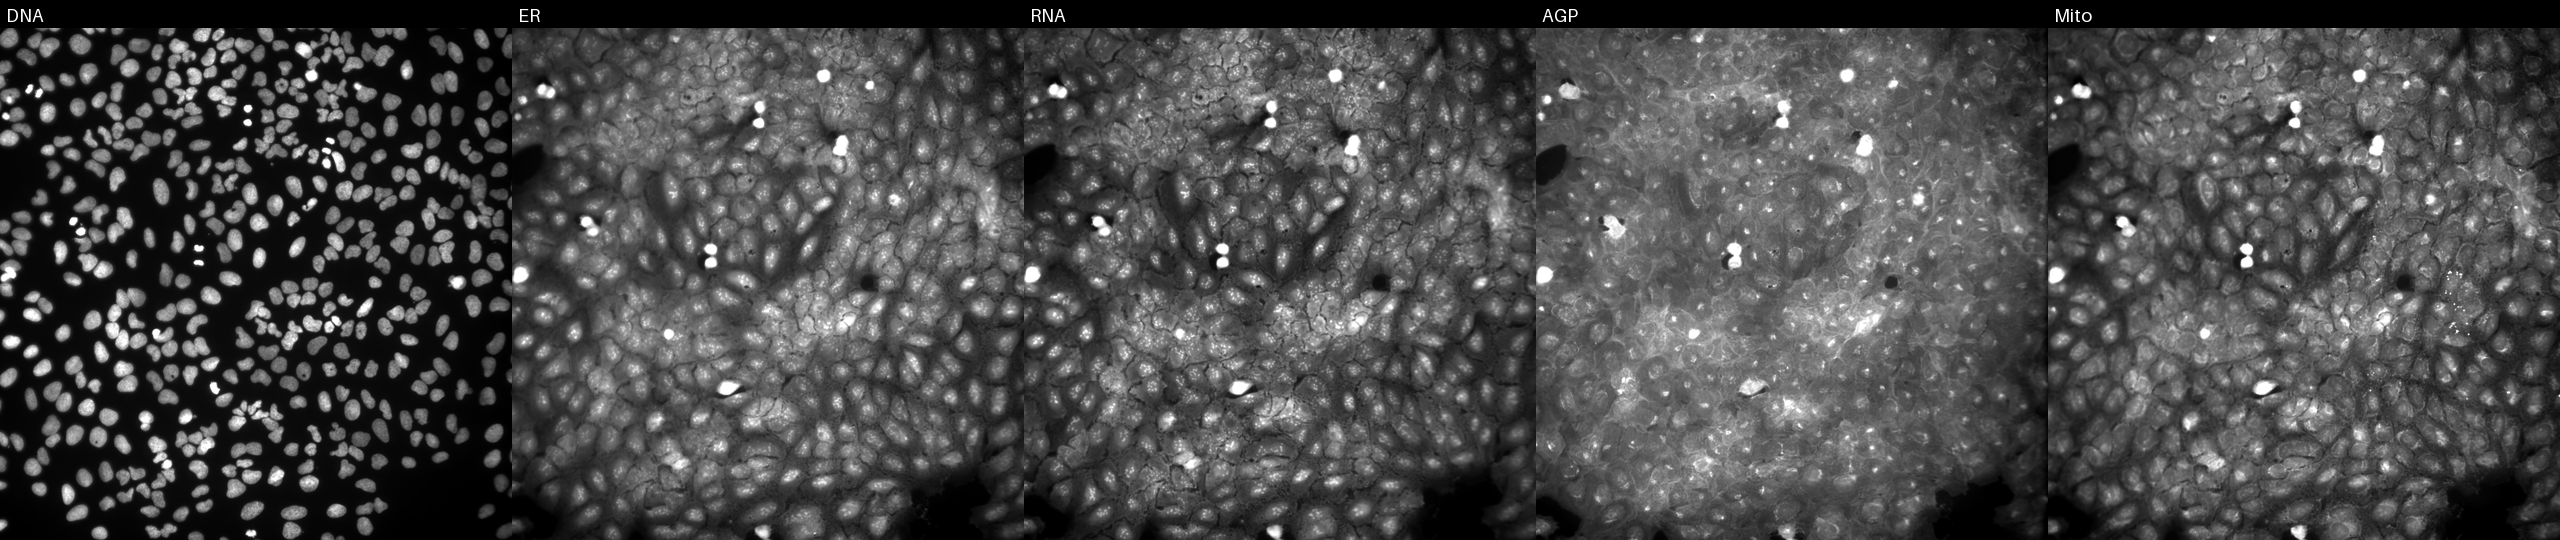
From left to right: DNA (nuclei); ER (endoplasmic reticulum); RNA (nucleoli and cytoplasmic RNA); AGP (actin cytoskeleton, Golgi, and plasma membrane); Mito (mitochondria). U2OS osteosarcoma cells treated with a small-molecule compound (InChIKey SEOOJQZAXYFUBN-UHFFFAOYSA-N) [SMILES: CCc1cc2c(=O)c(-c3nc4ccccc4n3C)coc2c(CN(C)C)c1O] (JUMP id JCP2022_082700). Cell Painting assay, JUMP-CP dataset.